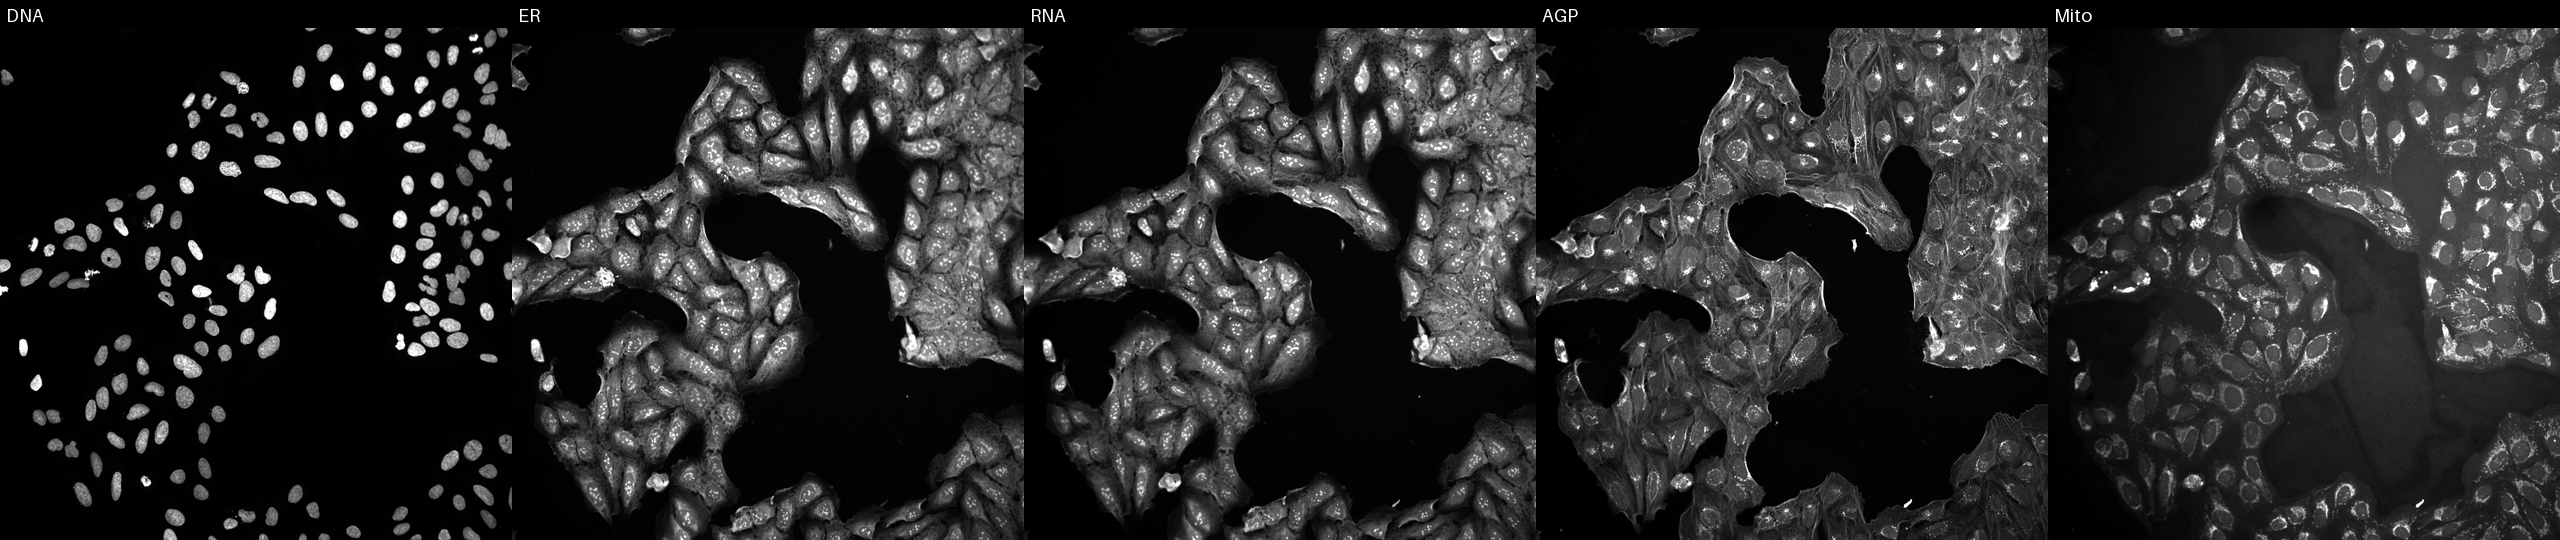
Five-channel Cell Painting image of U2OS cells in an empty control well (no perturbation) (JUMP id JCP2022_999999). Panels show, left to right, DNA, ER, RNA, AGP, and Mito. Source 10, plate Dest210531-152149, well P22.